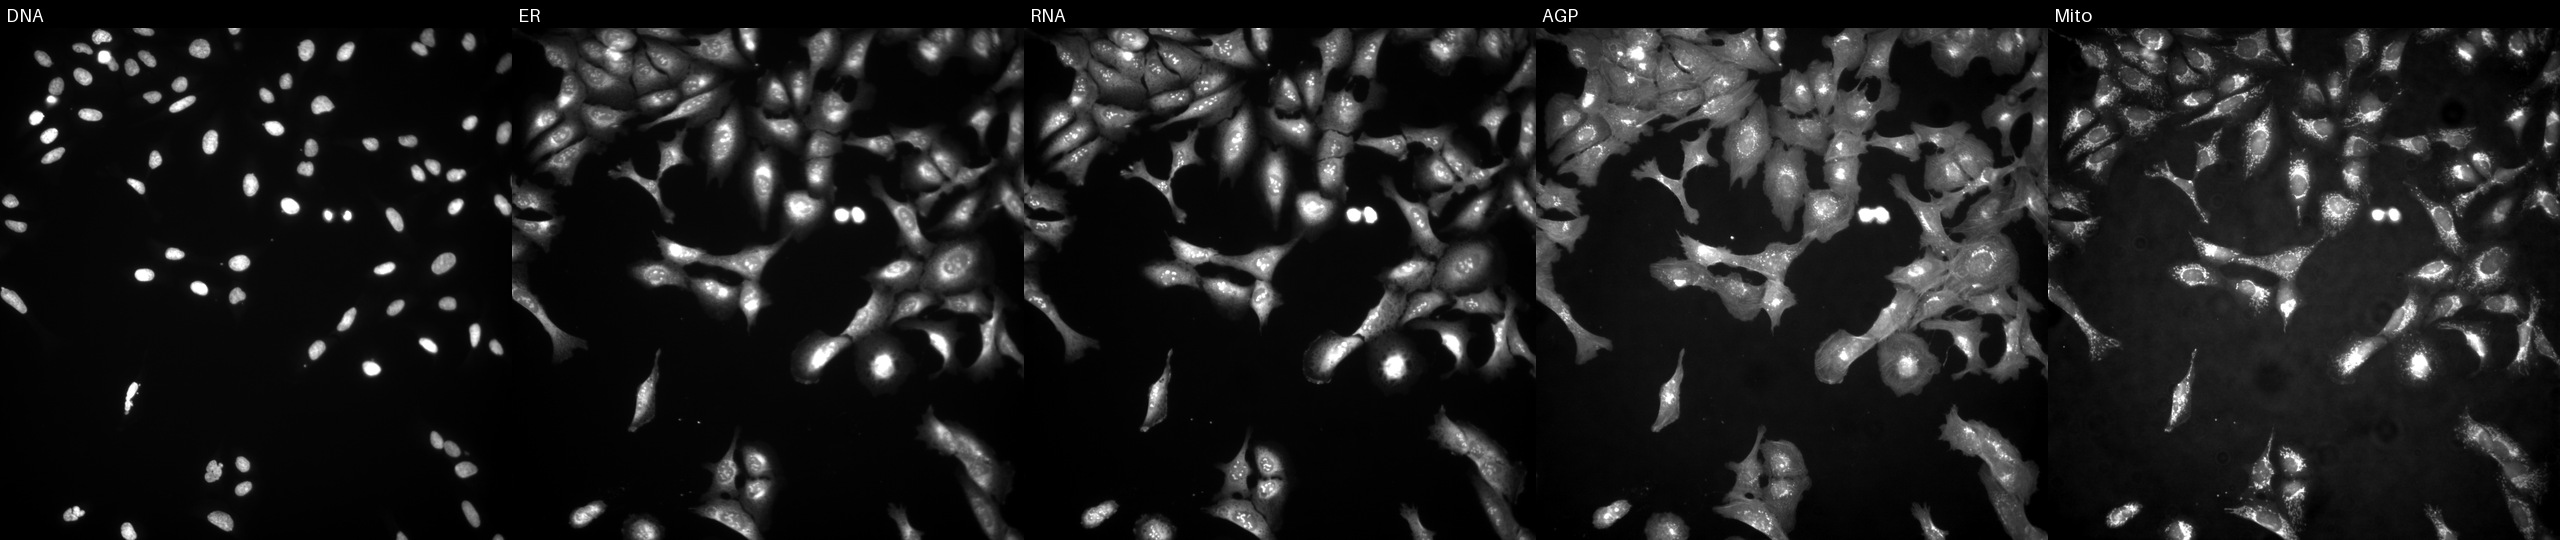
Five-channel Cell Painting image of U2OS cells with NECAB1 overexpressed (ORF). Channels (left→right): DNA (nuclei); ER (endoplasmic reticulum); RNA (nucleoli and cytoplasmic RNA); AGP (actin cytoskeleton, Golgi, and plasma membrane); Mito (mitochondria).